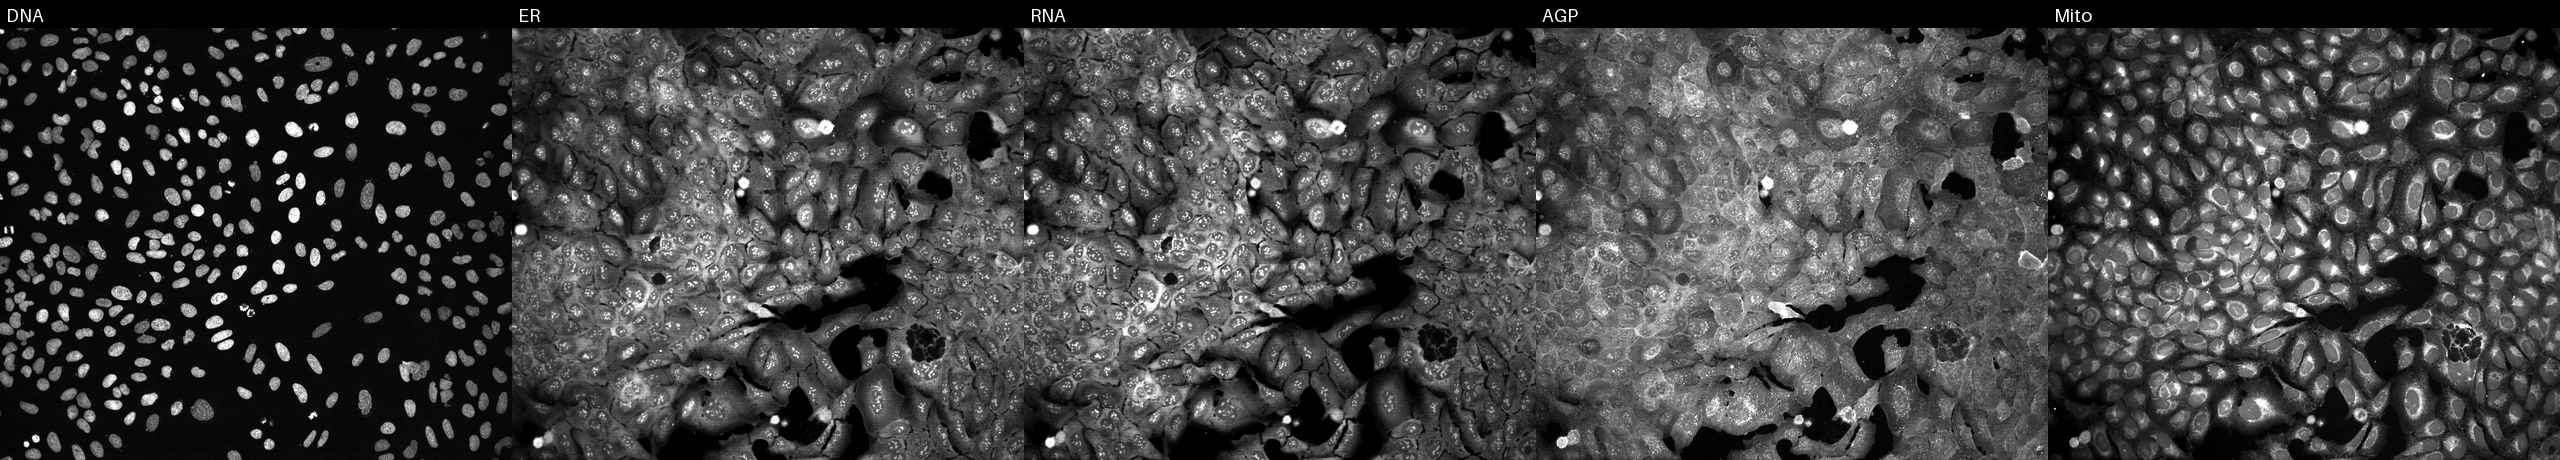
Panels show, left to right, DNA, ER, RNA, AGP, and Mito. U2OS osteosarcoma cells following CRISPR knockout of PIK3AP1 (JUMP id JCP2022_805152). Cell Painting assay, JUMP-CP dataset. Source 13, plate CP-CC9-R5-01, well K19.